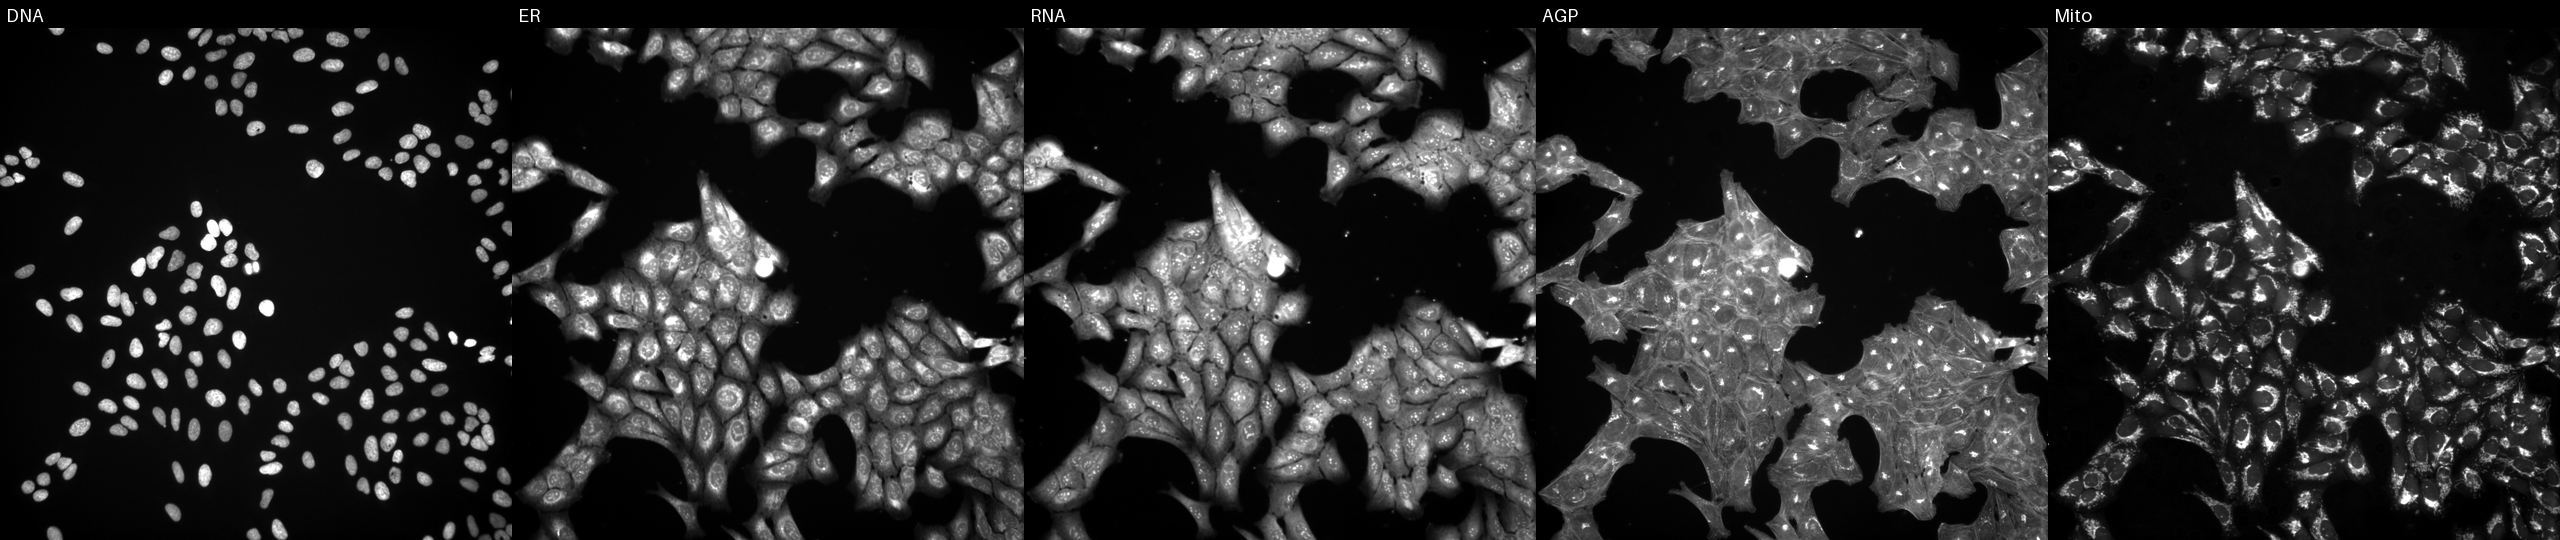
High-content fluorescence microscopy (Cell Painting). Cell line: U2OS. Perturbation: treated with a small-molecule compound (InChIKey XDADMRNUKRNNLA-UHFFFAOYSA-N). From left to right: Hoechst 33342, concanavalin A, SYTO 14, phalloidin and WGA, MitoTracker.